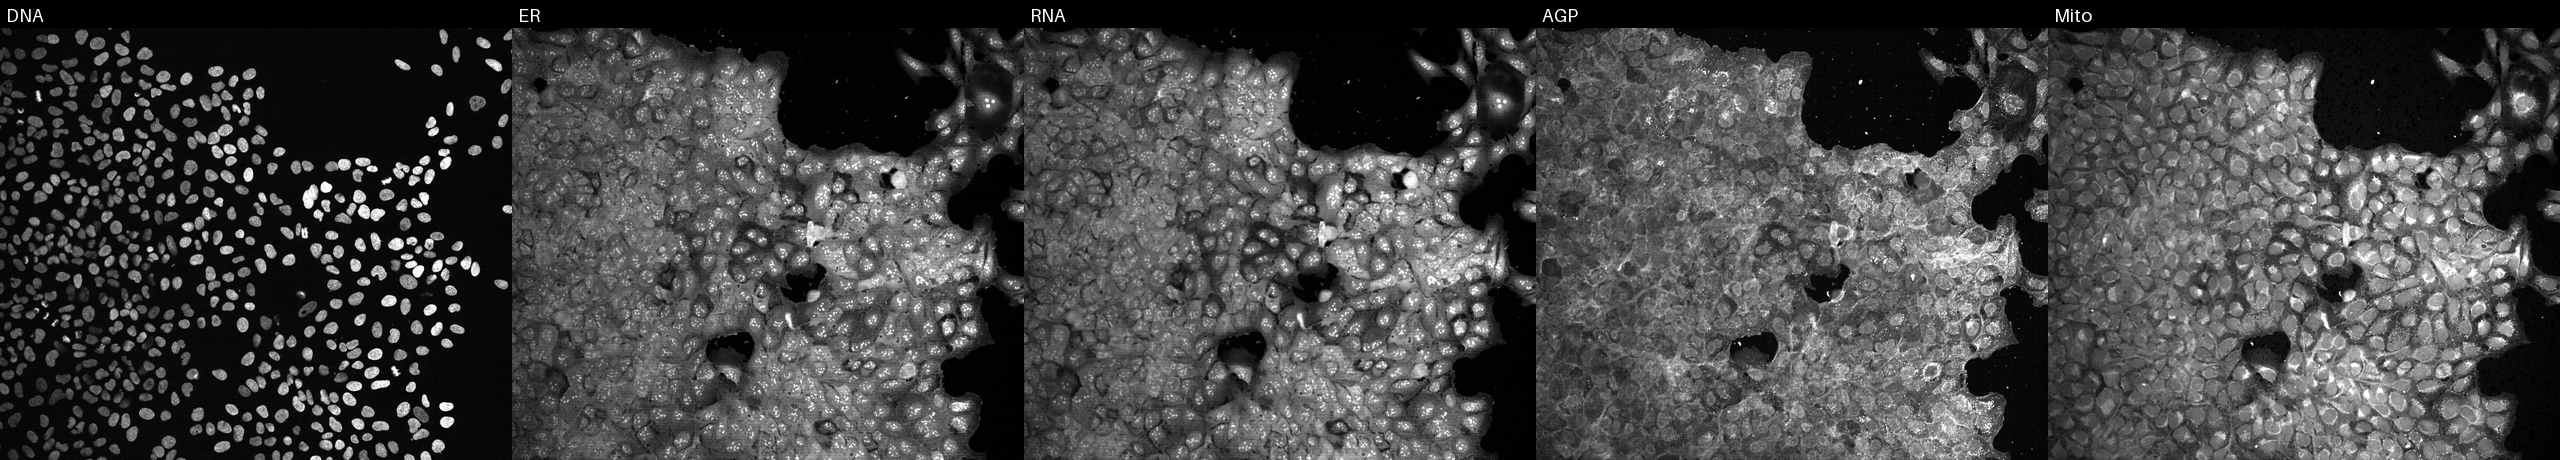
Panels show, left to right, DNA, ER, RNA, AGP, and Mito. U2OS osteosarcoma cells treated with LY2109761 (positive-control compound). Cell Painting assay, JUMP-CP dataset. Source 13, plate CP-CC9-R1-02, well M01.